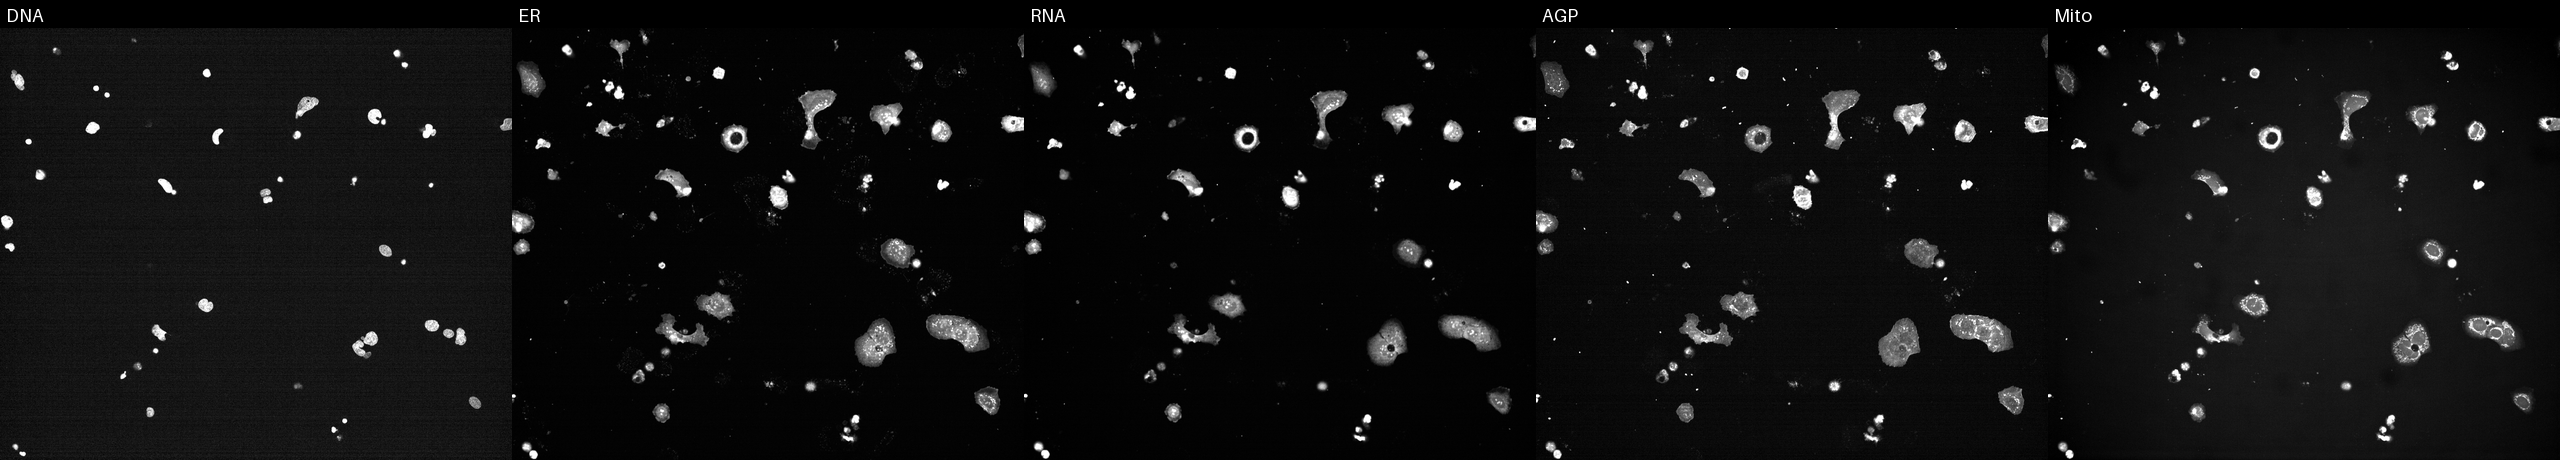
Panels show, left to right, DNA (nuclei); ER (endoplasmic reticulum); RNA (nucleoli and cytoplasmic RNA); AGP (actin cytoskeleton, Golgi, and plasma membrane); Mito (mitochondria). U2OS osteosarcoma cells exposed to a small-molecule compound (InChIKey CWHUFRVAEUJCEF-UHFFFAOYSA-N) (JUMP id JCP2022_013856). Cell Painting assay, JUMP-CP dataset.